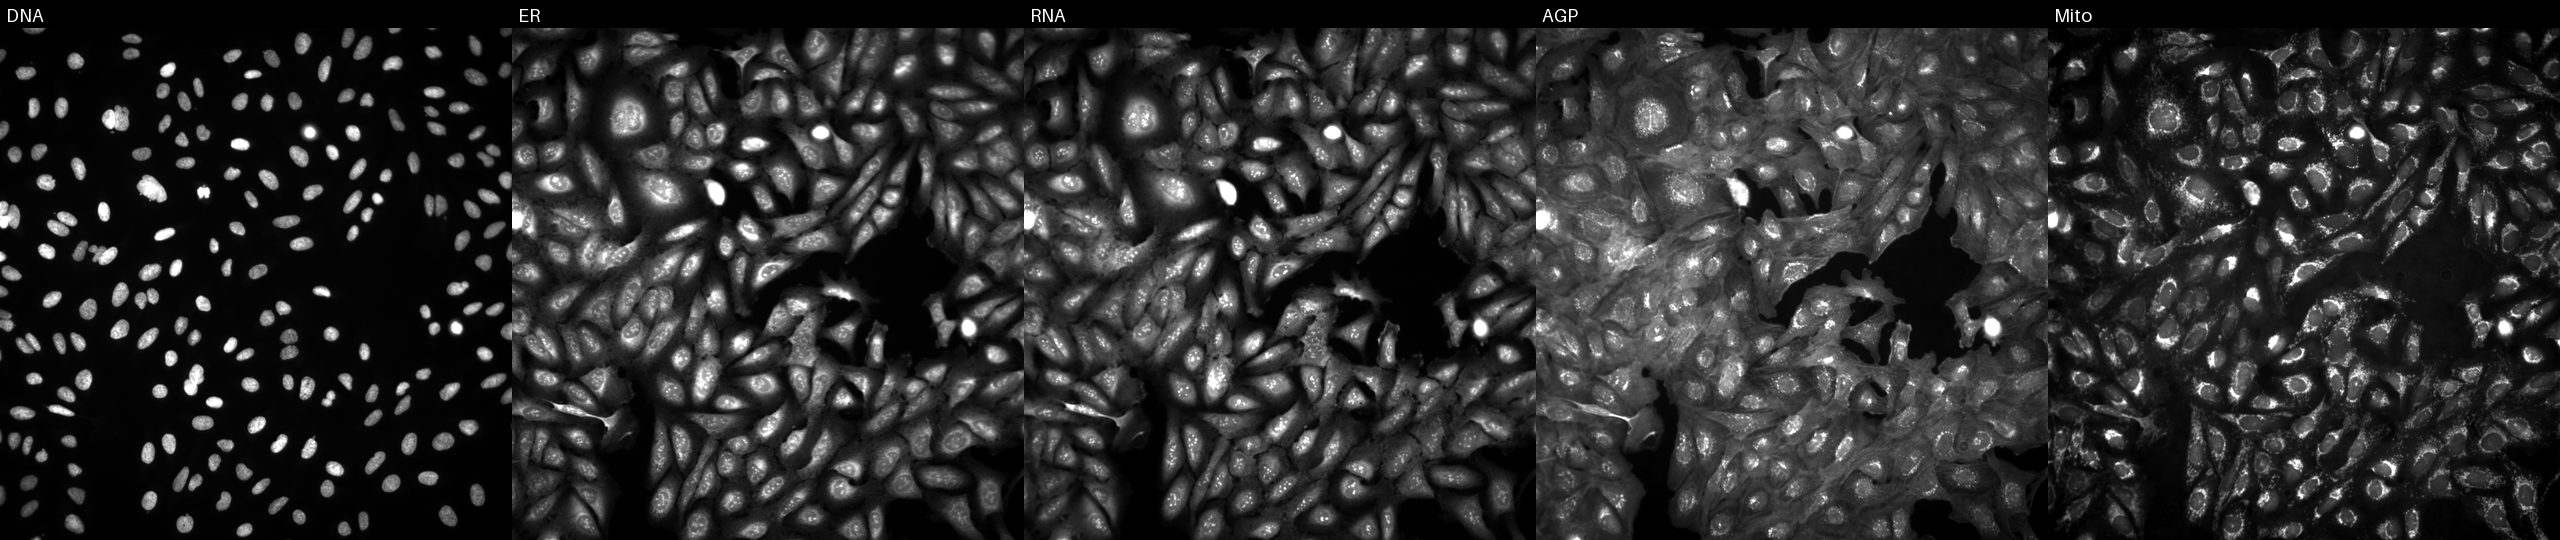
This image strip shows the five Cell Painting channels for a single field of U2OS cells untreated (empty-well control) (JUMP id JCP2022_999999). Panels show, left to right, DNA (nuclei); ER (endoplasmic reticulum); RNA (nucleoli and cytoplasmic RNA); AGP (actin cytoskeleton, Golgi, and plasma membrane); Mito (mitochondria).